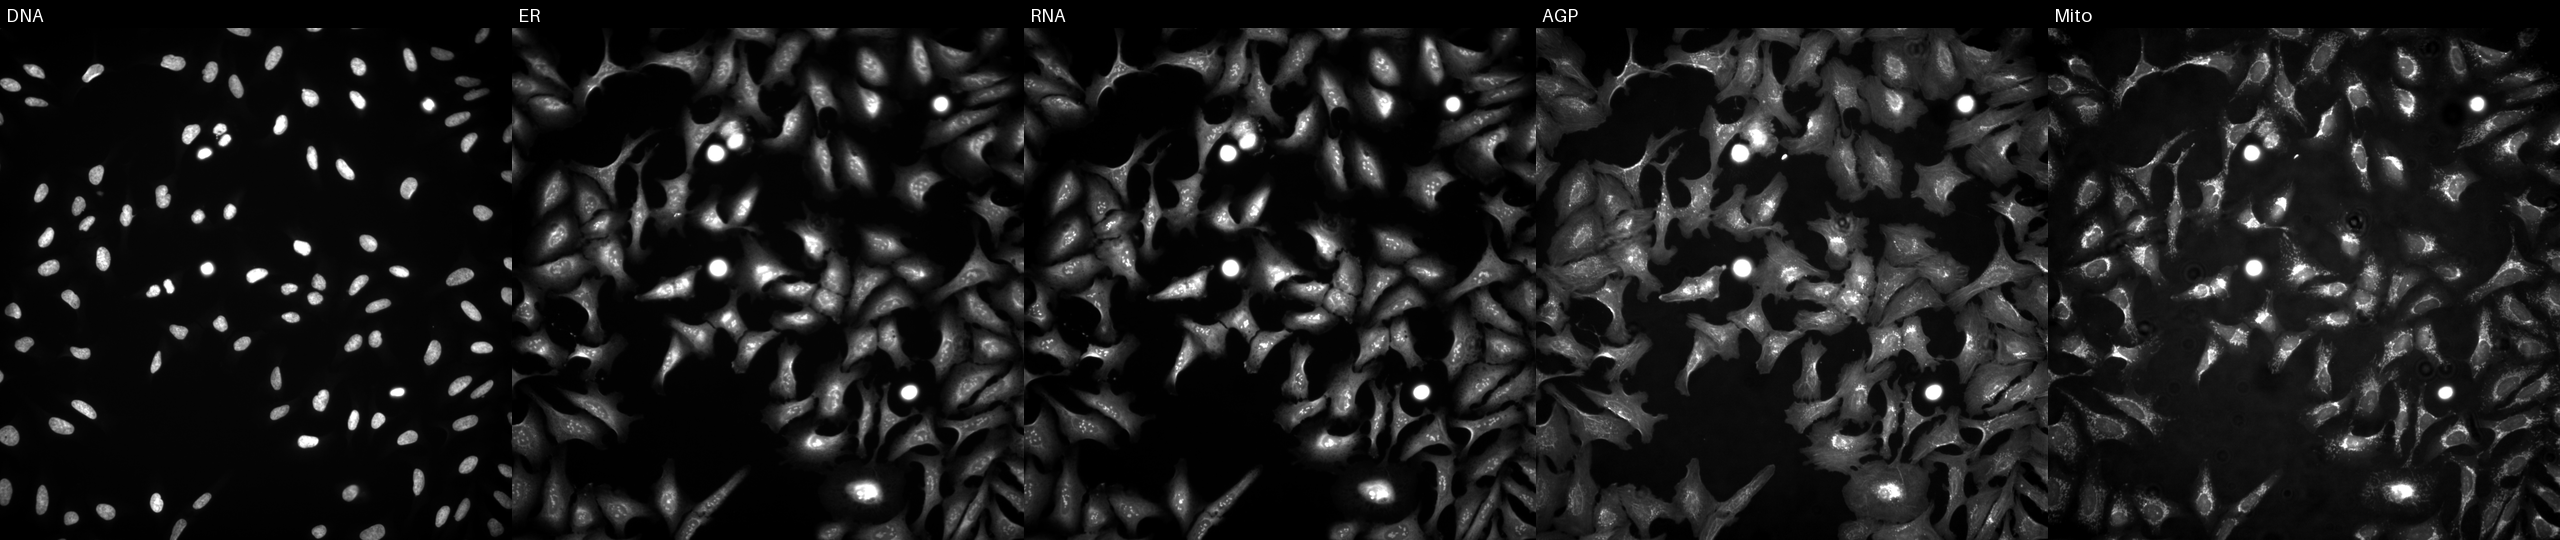
U2OS cells, Cell Painting assay, transduced with an ORF construct for IGDCC3 (JUMP id JCP2022_906956). Panels show, left to right, Hoechst 33342, concanavalin A, SYTO 14, phalloidin and WGA, MitoTracker. Each panel is percentile-stretched 16-bit fluorescence.